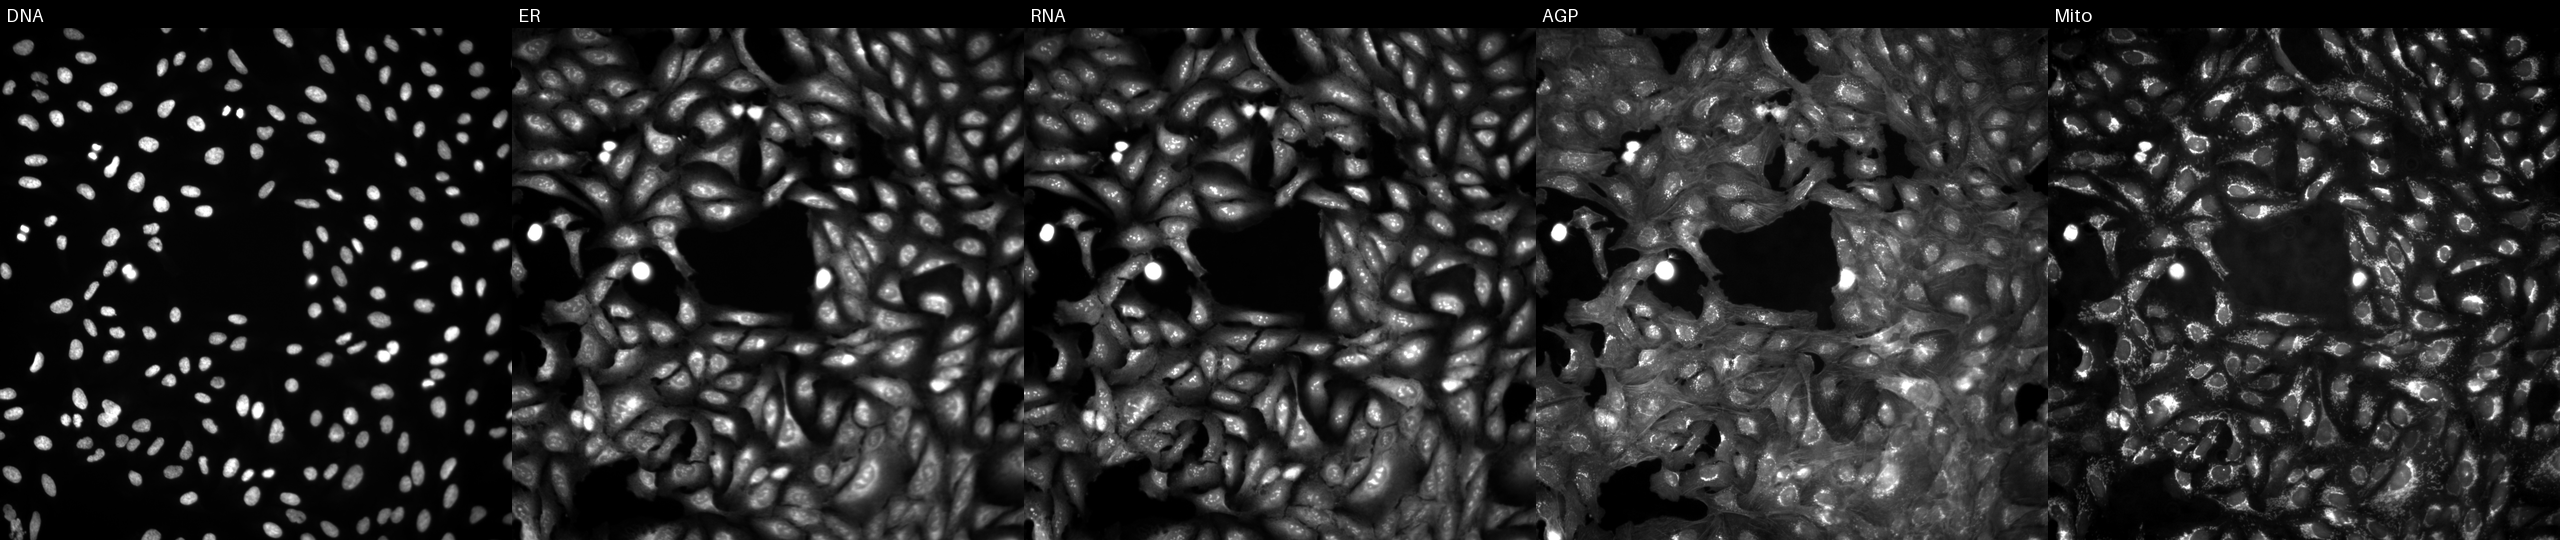
Panels show, left to right, DNA, ER, RNA, AGP, and Mito. U2OS osteosarcoma cells untreated (empty-well control). Cell Painting assay, JUMP-CP dataset.